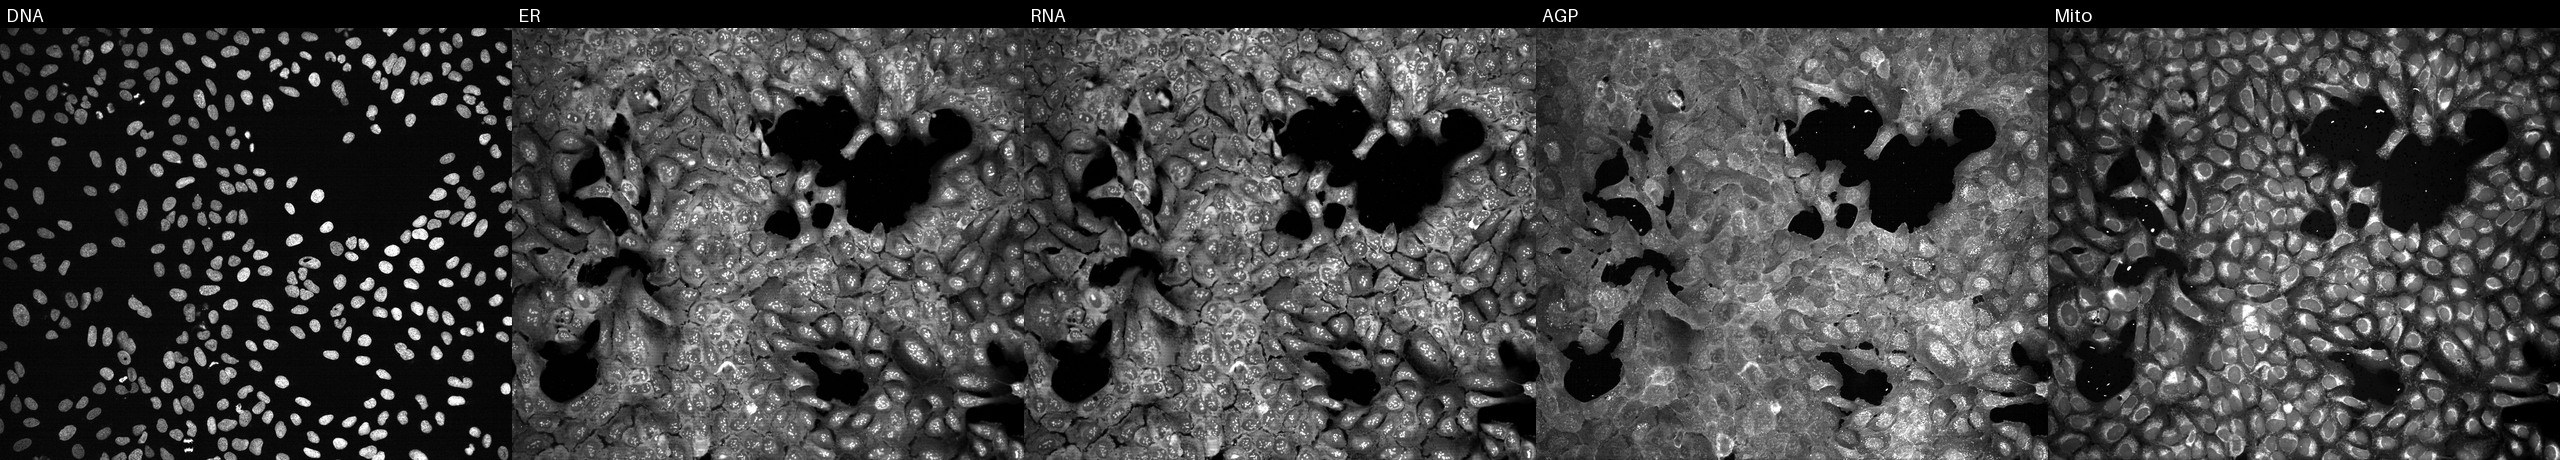
This image strip shows the five Cell Painting channels for a single field of U2OS cells CRISPR-edited to disrupt LIG4. Channels (left→right): Hoechst 33342, concanavalin A, SYTO 14, phalloidin and WGA, MitoTracker.